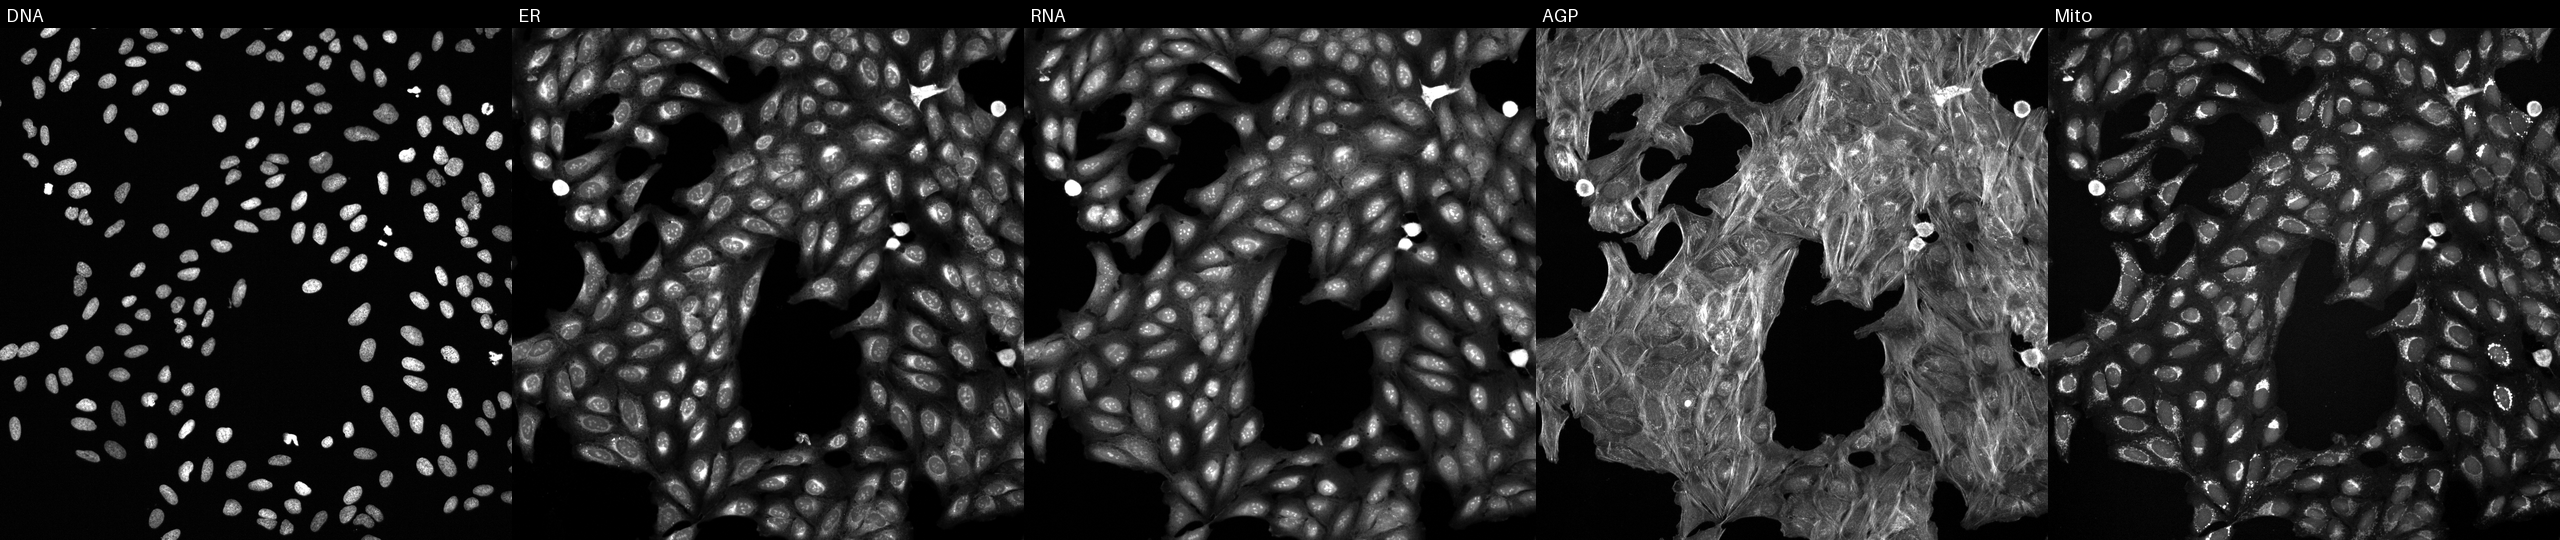
High-content fluorescence microscopy (Cell Painting). Cell line: U2OS. Perturbation: exposed to DMSO alone as a negative control (JUMP id JCP2022_033924). Channels (left→right): DNA (nuclei); ER (endoplasmic reticulum); RNA (nucleoli and cytoplasmic RNA); AGP (actin cytoskeleton, Golgi, and plasma membrane); Mito (mitochondria).